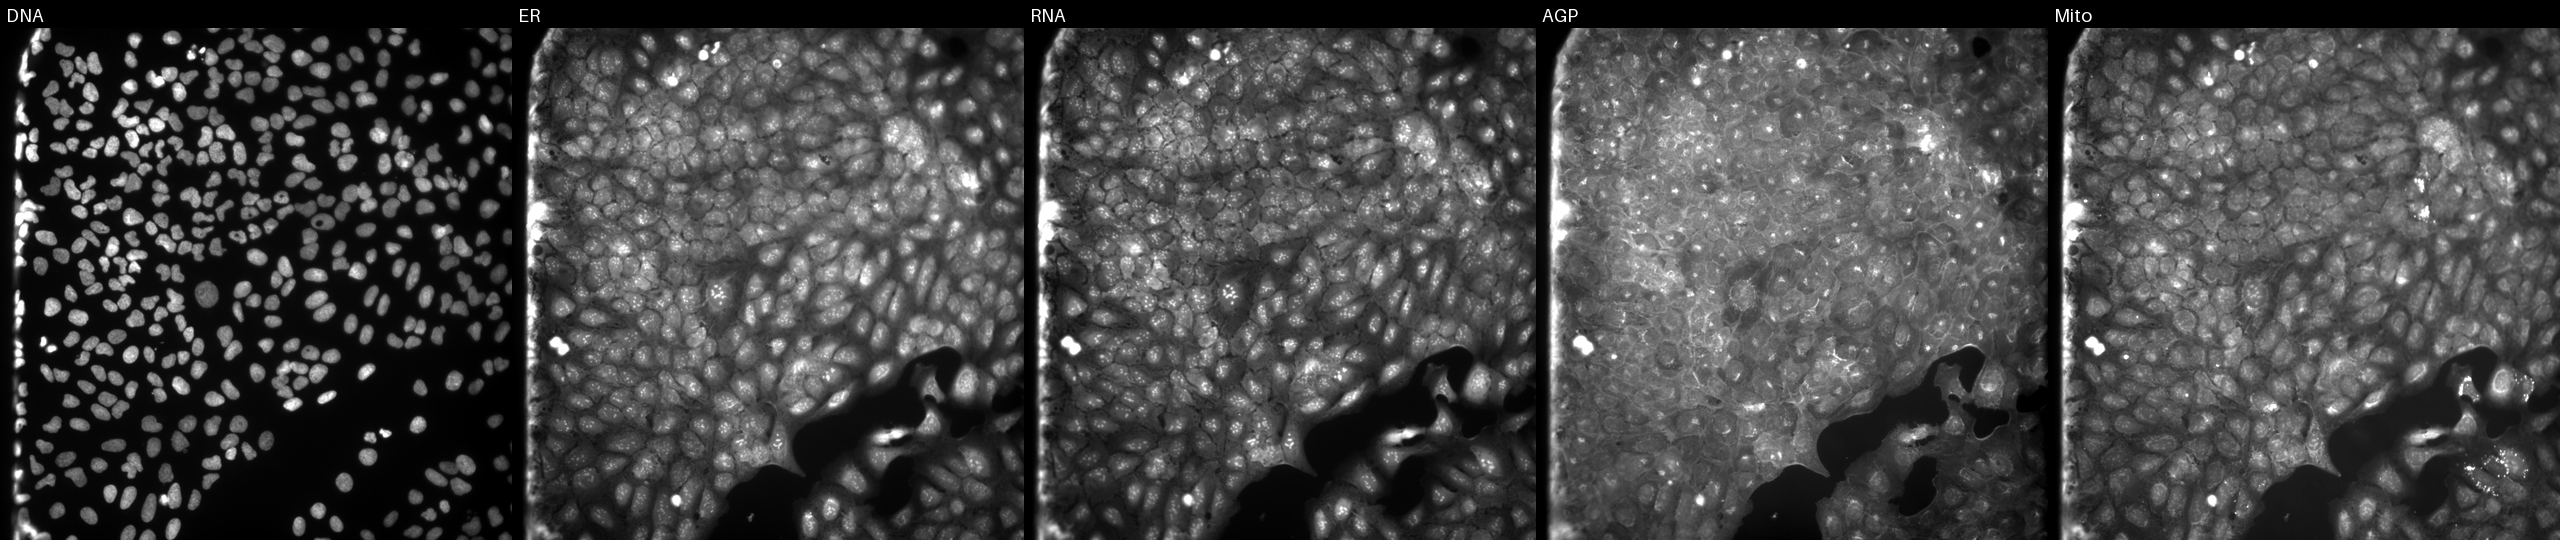
High-content fluorescence microscopy (Cell Painting). Cell line: U2OS. Perturbation: treated with a small-molecule compound (InChIKey YNVCWGSXSPXVJS-UHFFFAOYSA-N) (JUMP id JCP2022_109636). The five panels, left to right, show DNA, ER, RNA, AGP, and Mito. Source 9, plate GR00003382, well S06.